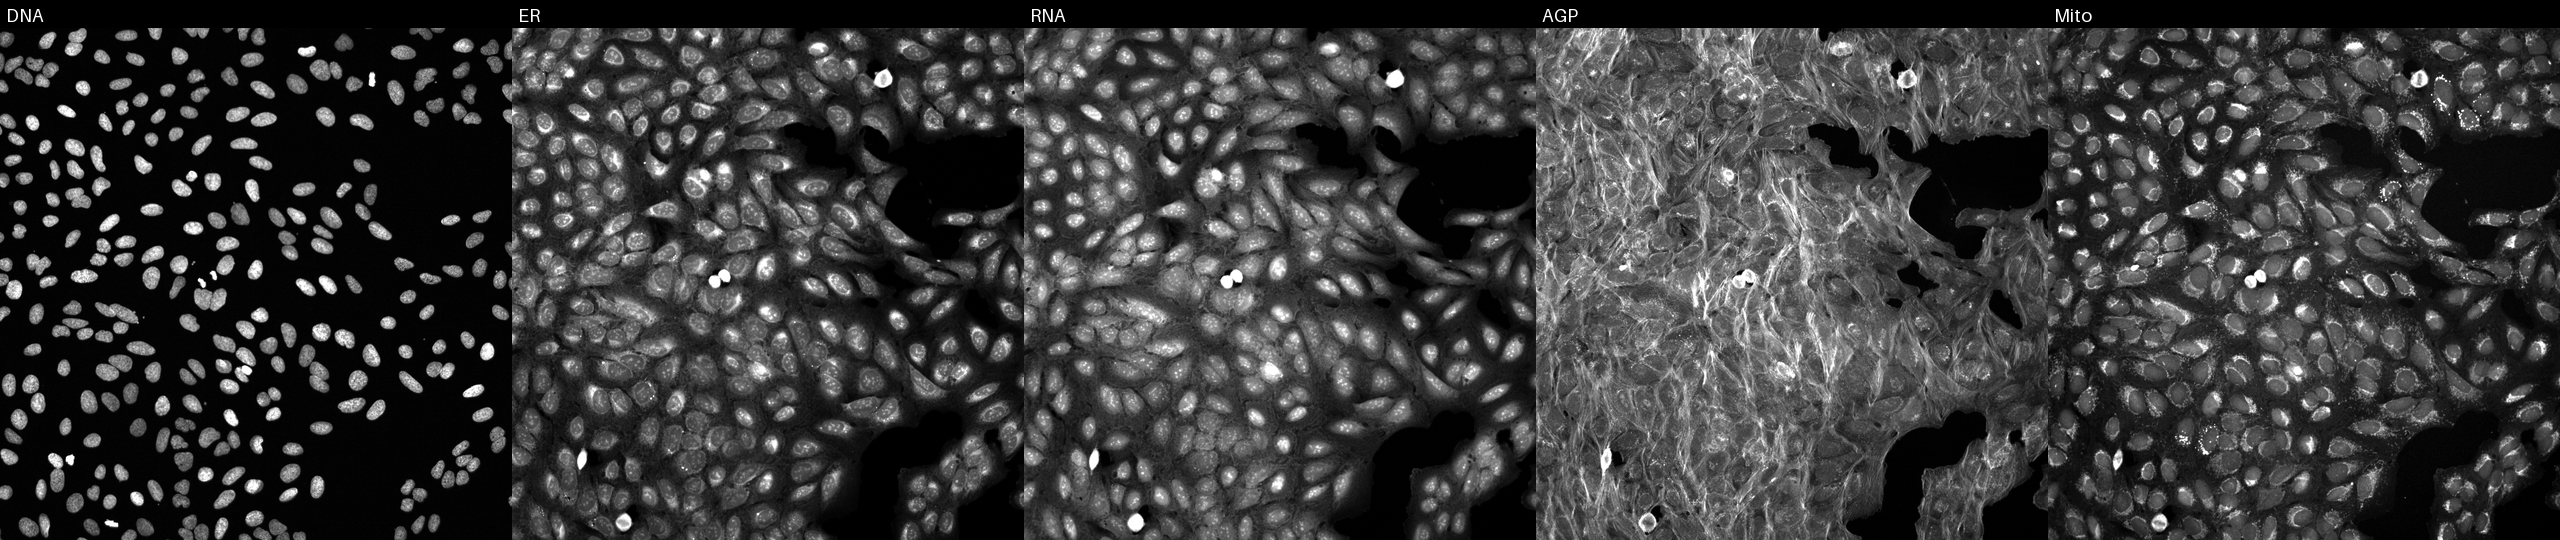
This image strip shows the five Cell Painting channels for a single field of U2OS cells perturbed with a small-molecule compound (InChIKey WXPNDRBBWZMPQG-UHFFFAOYSA-N) (JUMP id JCP2022_101857). Channels (left→right): Hoechst 33342, concanavalin A, SYTO 14, phalloidin and WGA, MitoTracker. Source 6, plate 110000294901, well F23.